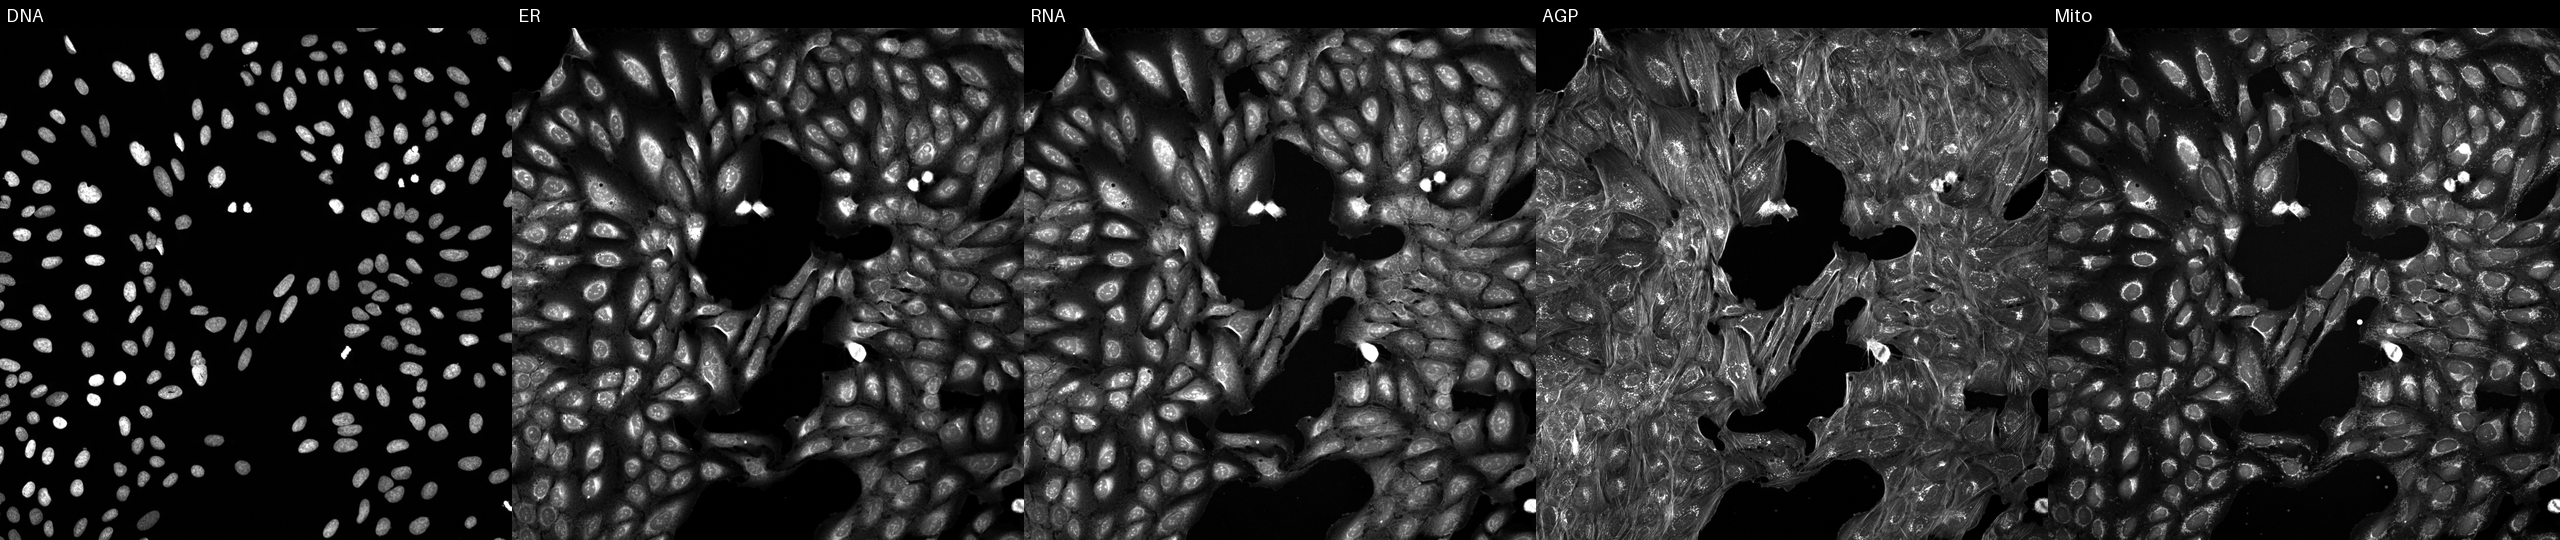
This image strip shows the five Cell Painting channels for a single field of U2OS cells treated with dexamethasone (positive-control compound) (JUMP id JCP2022_025848). The five panels, left to right, show Hoechst 33342, concanavalin A, SYTO 14, phalloidin and WGA, MitoTracker.